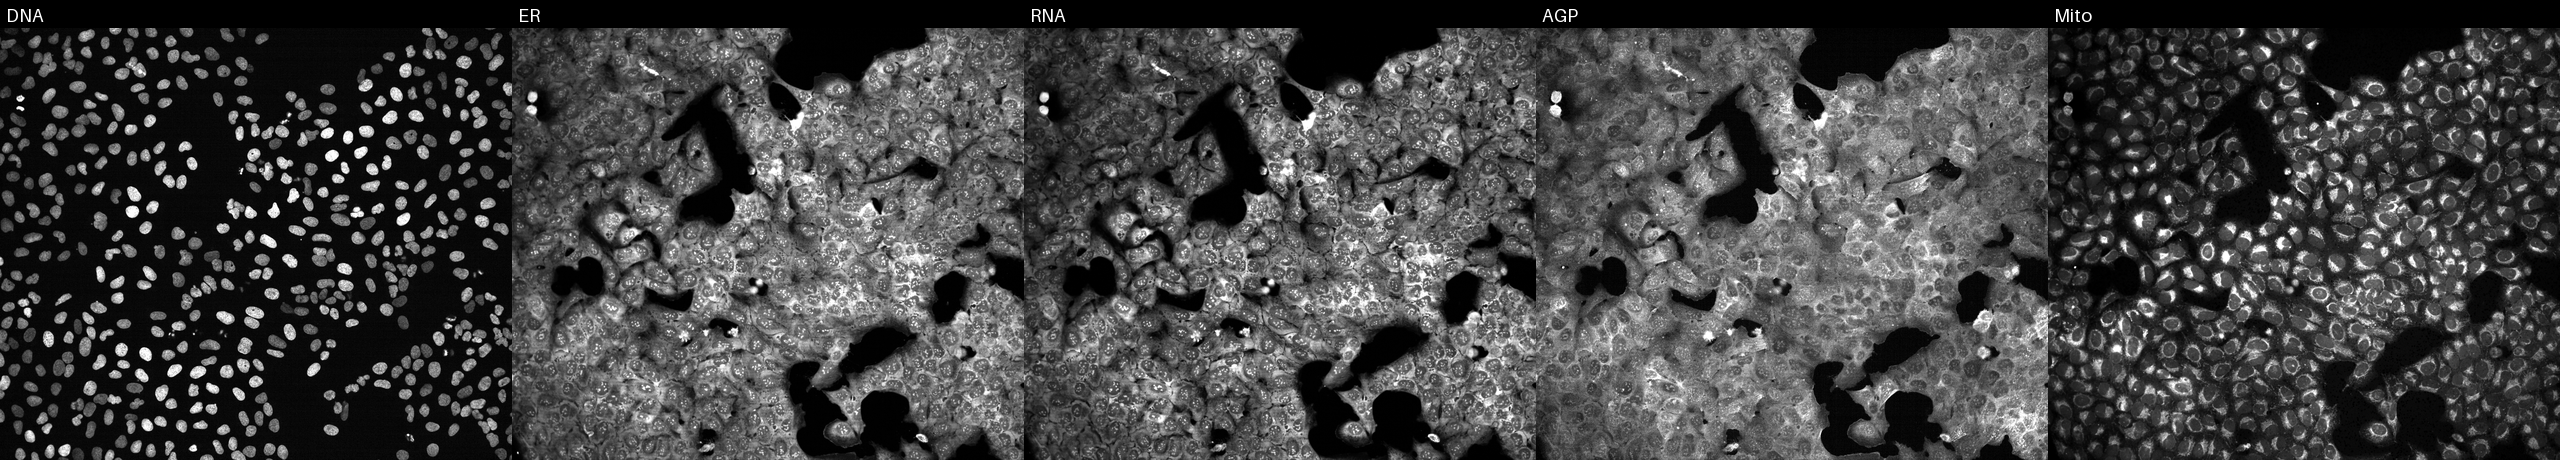
High-content fluorescence microscopy (Cell Painting). Cell line: U2OS. Perturbation: treated with NVS-PAK1-1 (positive-control compound) (JUMP id JCP2022_064022). From left to right: Hoechst 33342, concanavalin A, SYTO 14, phalloidin and WGA, MitoTracker.